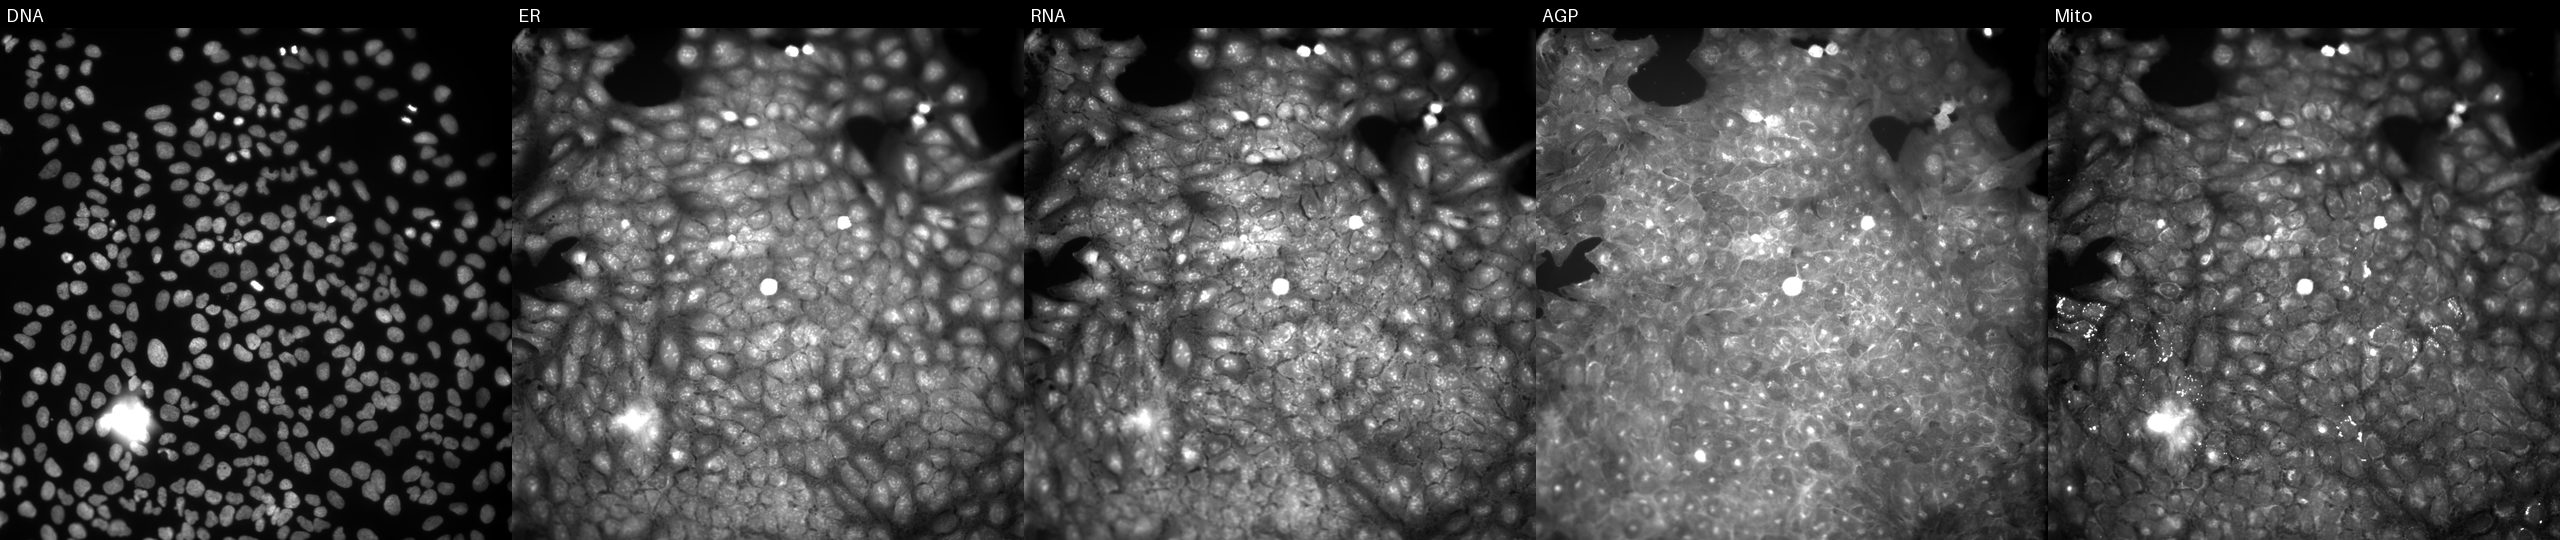
This image strip shows the five Cell Painting channels for a single field of U2OS cells perturbed with a small-molecule compound (InChIKey VBIROYNISPDHLE-UHFFFAOYSA-N) [SMILES: COc1ccccc1CNC(=O)C(=O)NCC1CCCO1]. From left to right: DNA, ER, RNA, AGP, and Mito.